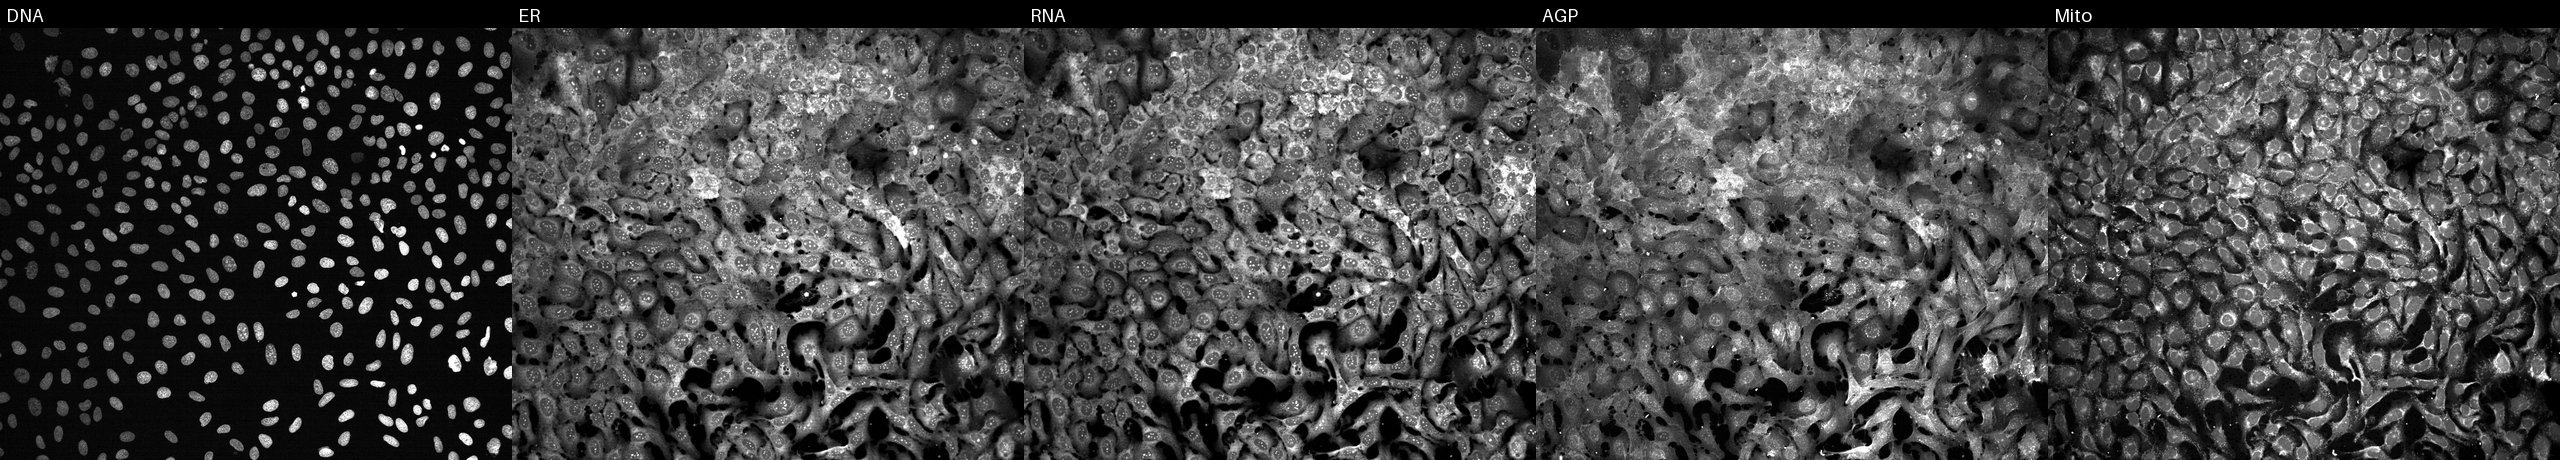
U2OS cells, Cell Painting assay, exposed to the positive-control compound FK-866. Channels (left→right): Hoechst 33342, concanavalin A, SYTO 14, phalloidin and WGA, MitoTracker. Each panel is percentile-stretched 16-bit fluorescence. Source 13, plate CP-CC9-R4-04, well L01.